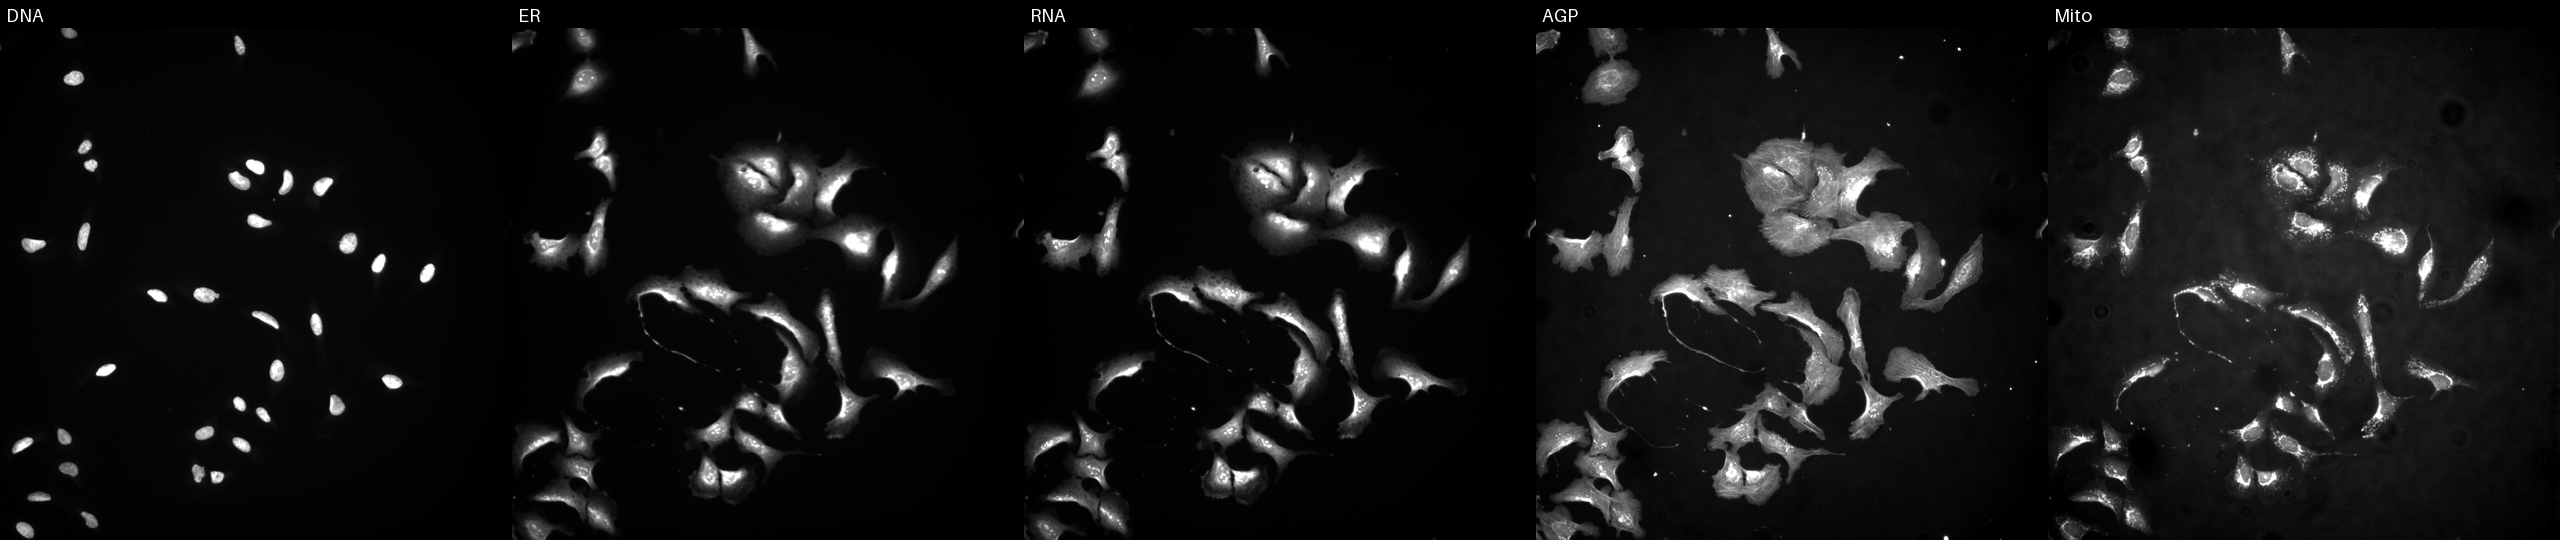
Five-channel Cell Painting image of U2OS cells transduced with an ORF construct for RBM10. The five panels, left to right, show Hoechst 33342, concanavalin A, SYTO 14, phalloidin and WGA, MitoTracker.